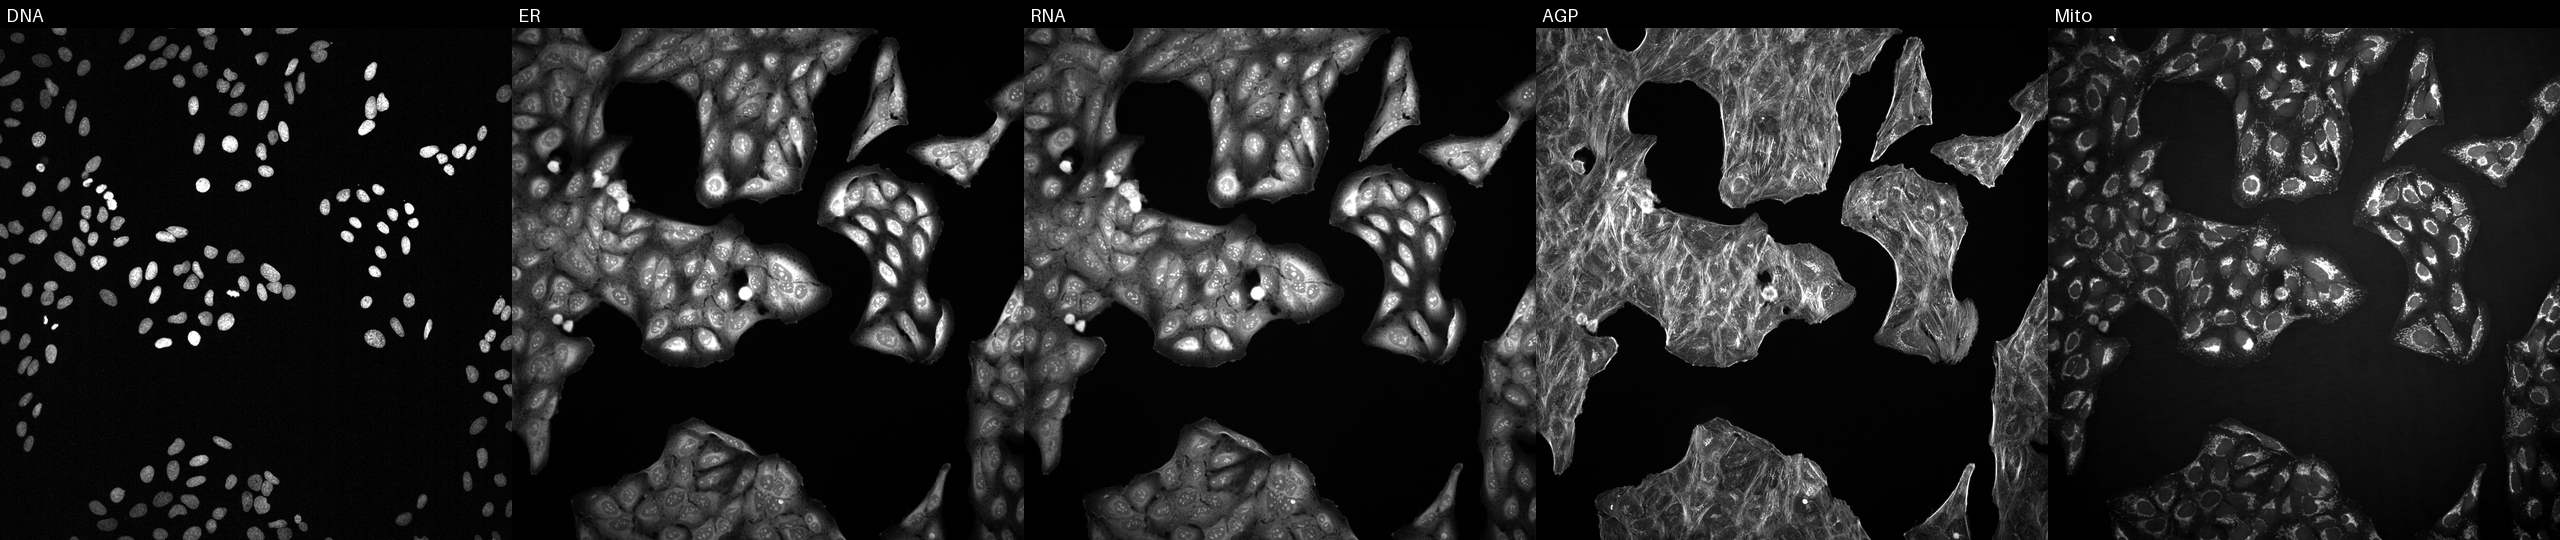
This image strip shows the five Cell Painting channels for a single field of U2OS cells treated with a small-molecule compound (InChIKey DHMTURDWPRKSOA-UHFFFAOYSA-N) [SMILES: NC(=O)N1CCC(CC(=O)N2CCC(C3c4ncc(Br)cc4CCc4cc(Cl)cc(Br)c43)CC2)CC1]. Channels (left→right): DNA (nuclei); ER (endoplasmic reticulum); RNA (nucleoli and cytoplasmic RNA); AGP (actin cytoskeleton, Golgi, and plasma membrane); Mito (mitochondria). Source 2, plate 1053600674, well J03.